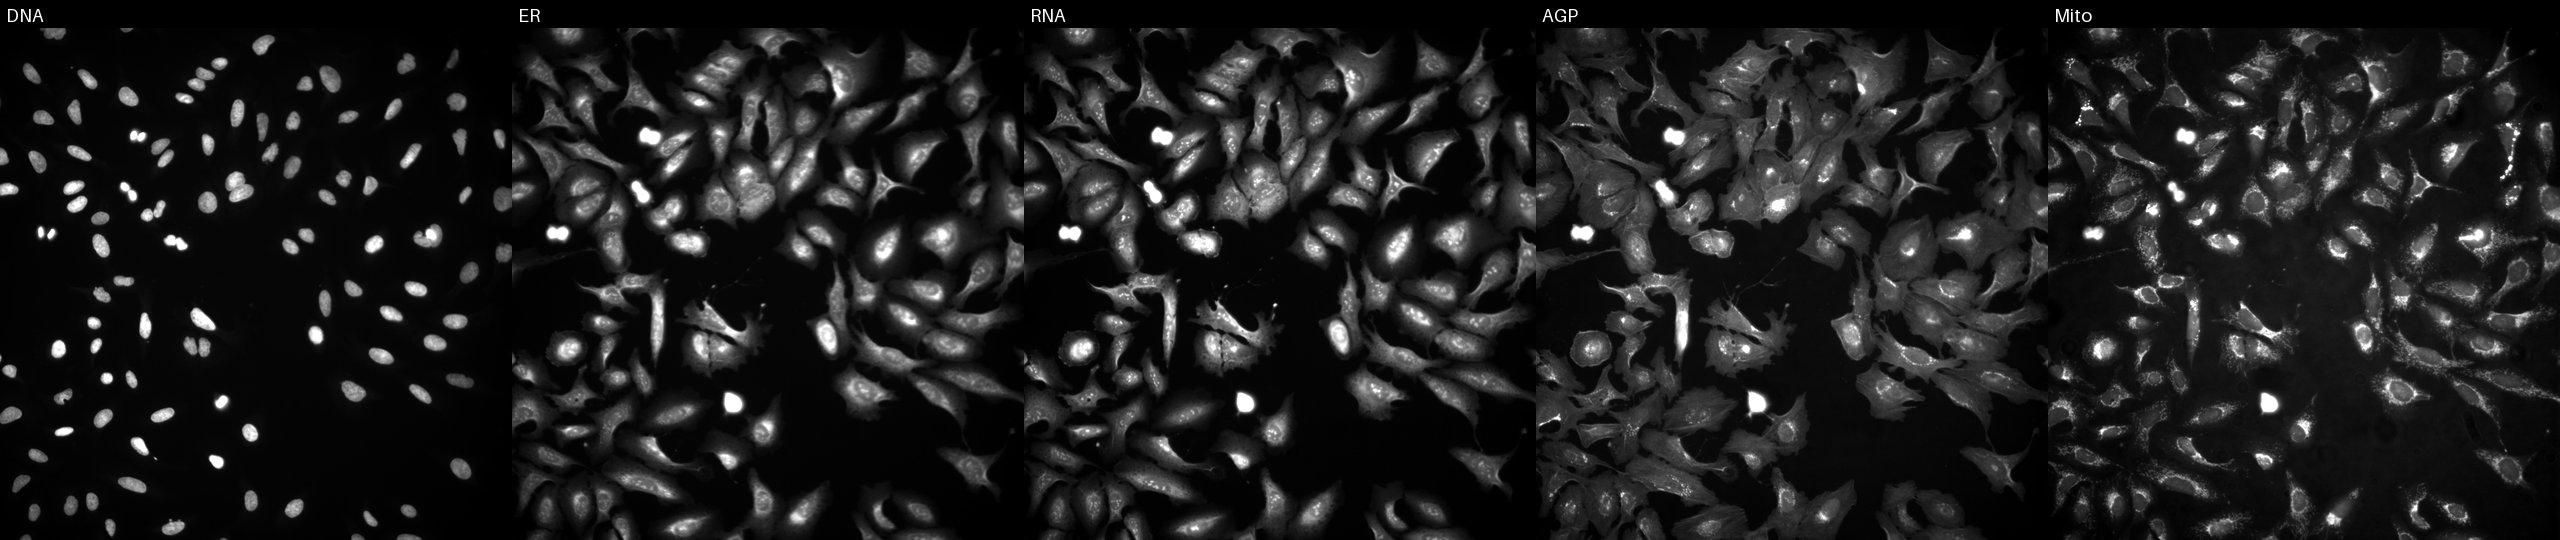
Channels (left→right): Hoechst 33342, concanavalin A, SYTO 14, phalloidin and WGA, MitoTracker. U2OS osteosarcoma cells exposed to the positive-control compound TC-S-7004. Cell Painting assay, JUMP-CP dataset. Source 4, plate BR00124787, well P24.